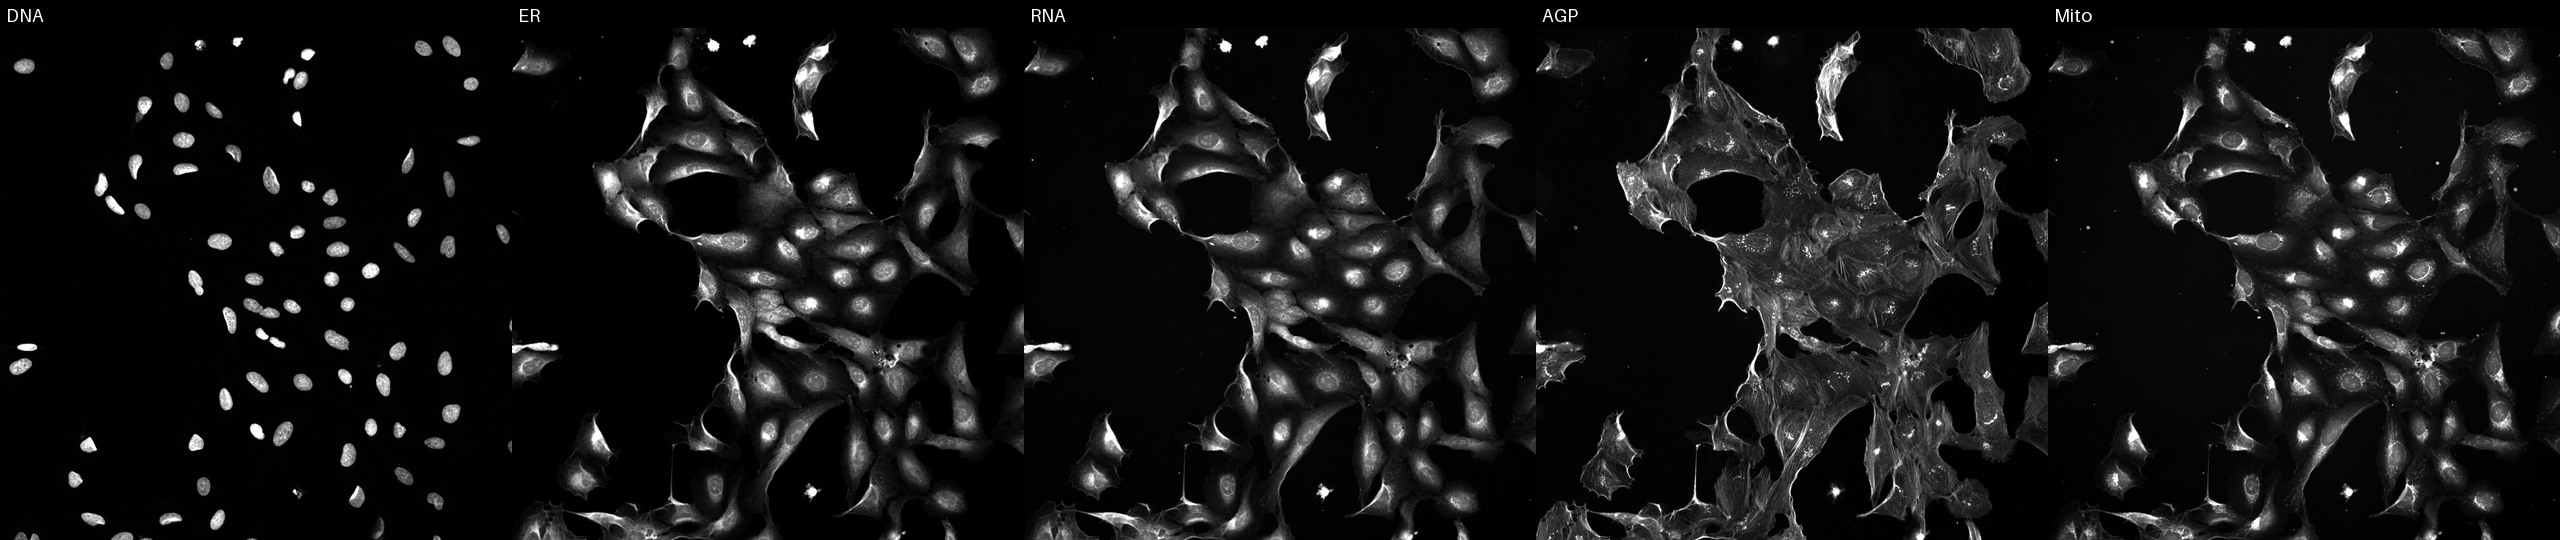
This image strip shows the five Cell Painting channels for a single field of U2OS cells exposed to a small-molecule compound (InChIKey AYCPARAPKDAOEN-UHFFFAOYSA-N) (JUMP id JCP2022_004587). The five panels, left to right, show DNA, ER, RNA, AGP, and Mito.